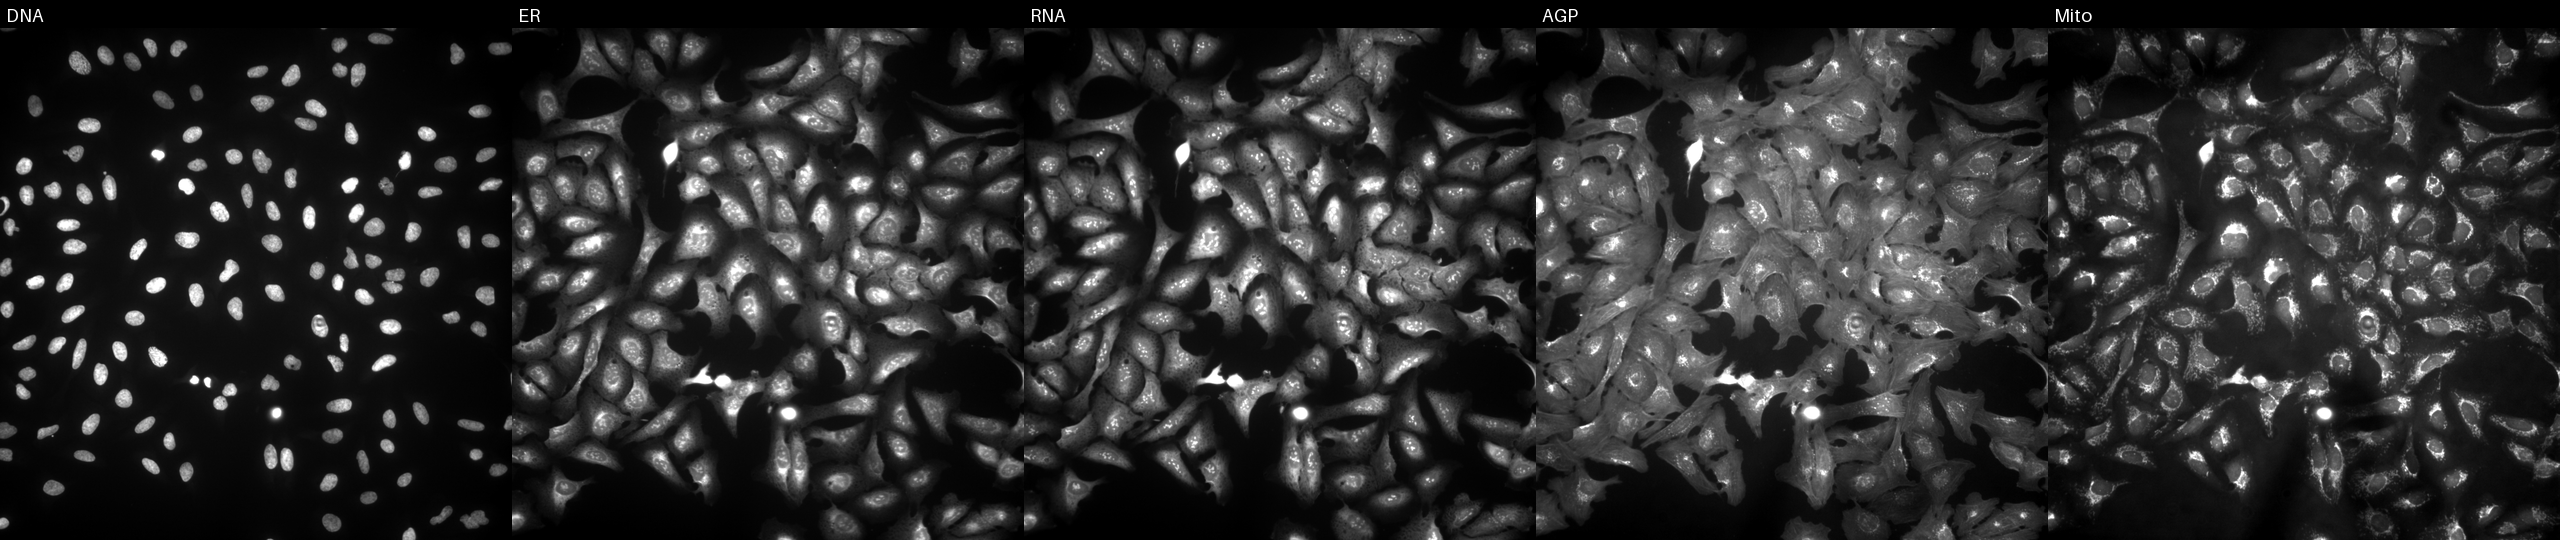
High-content fluorescence microscopy (Cell Painting). Cell line: U2OS. Perturbation: overexpressing PAQR7 via ORF transduction (JUMP id JCP2022_909092). The five panels, left to right, show Hoechst 33342, concanavalin A, SYTO 14, phalloidin and WGA, MitoTracker. Source 4, plate BR00123506, well M15.